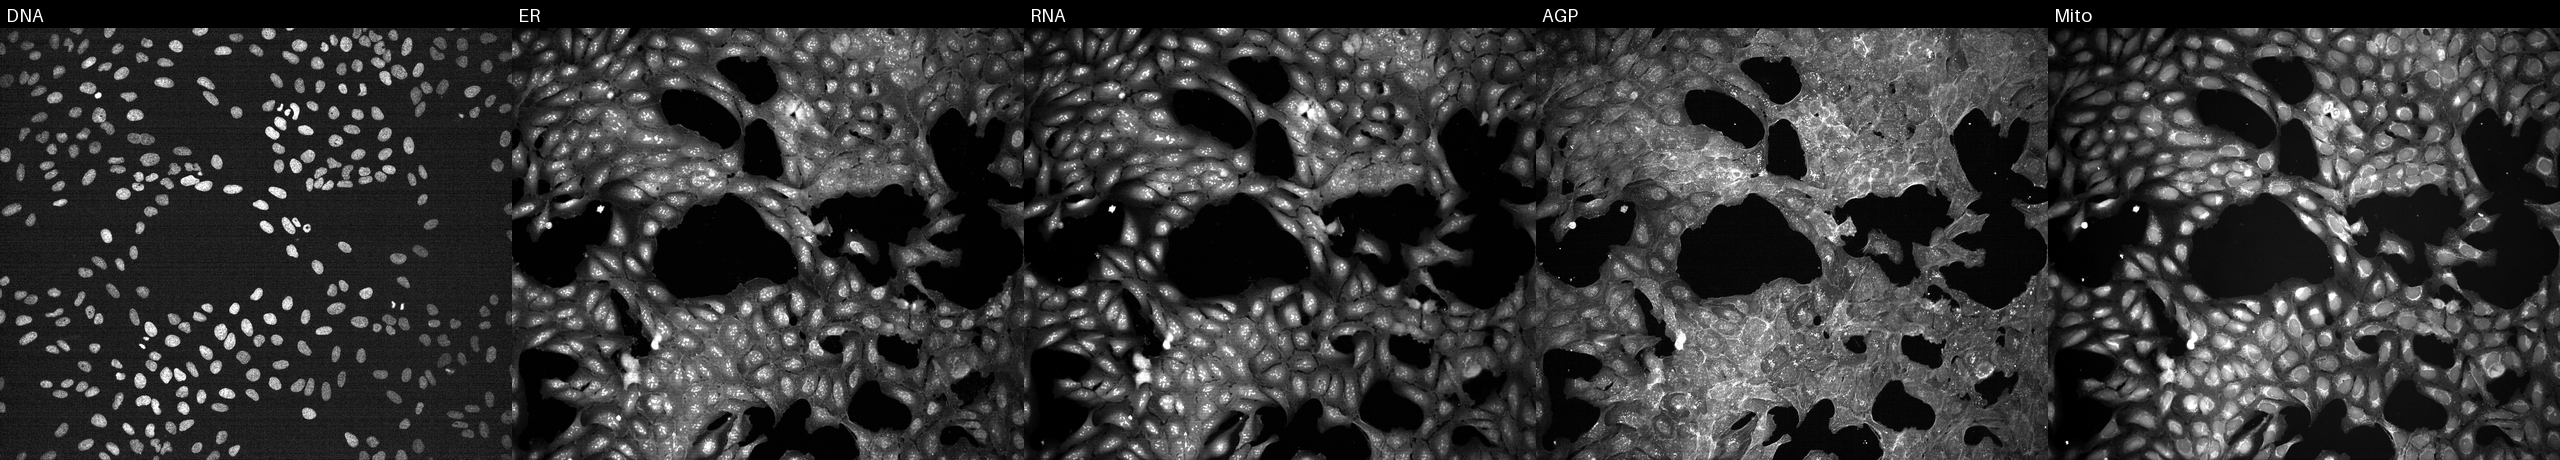
U2OS cells, Cell Painting assay, treated with DMSO vehicle only (negative control) (JUMP id JCP2022_033924). Panels show, left to right, Hoechst 33342, concanavalin A, SYTO 14, phalloidin and WGA, MitoTracker. Each panel is percentile-stretched 16-bit fluorescence.